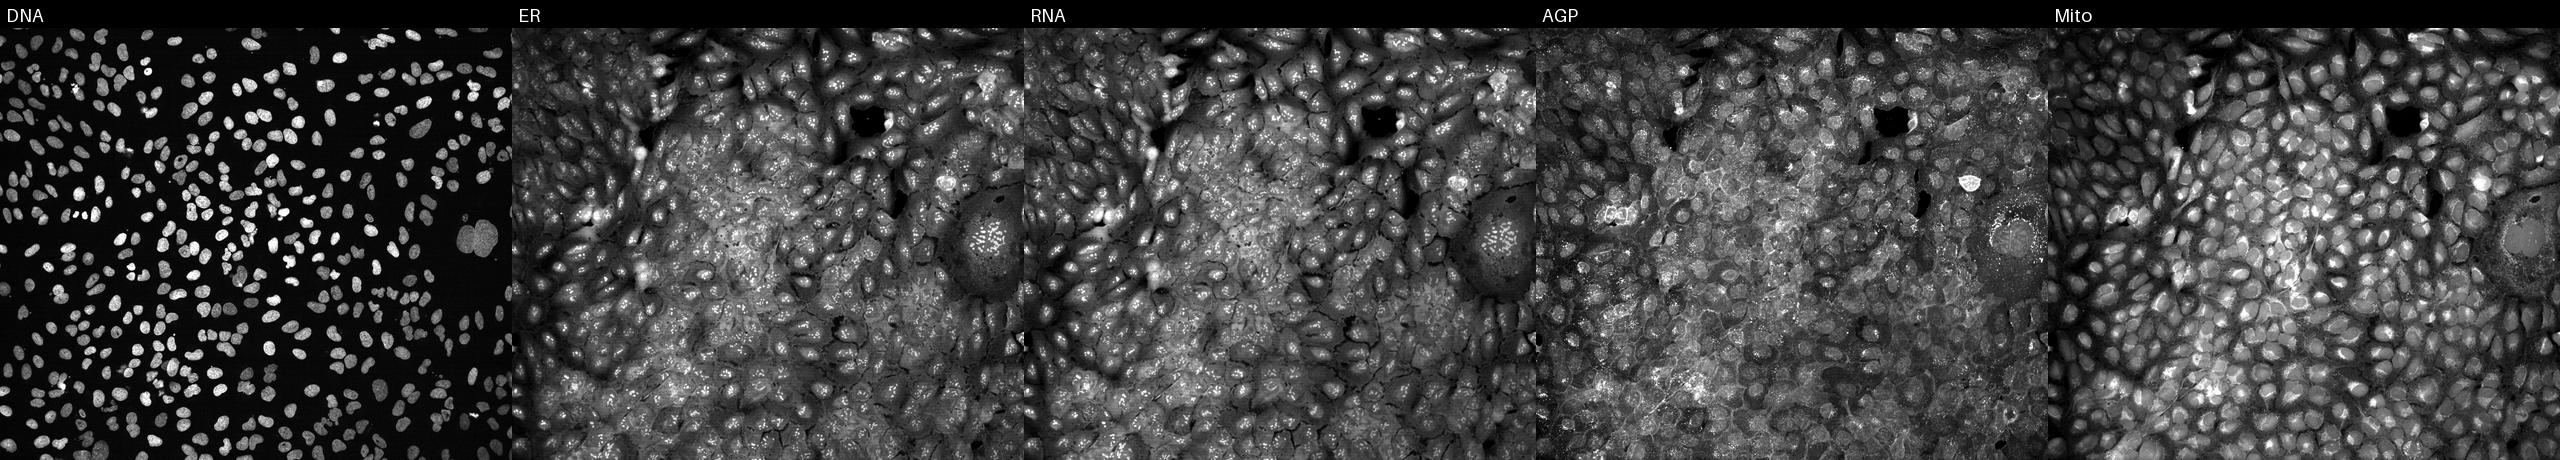
U2OS cells, Cell Painting assay, following CRISPR knockout of PDE8B. The five panels, left to right, show DNA (nuclei); ER (endoplasmic reticulum); RNA (nucleoli and cytoplasmic RNA); AGP (actin cytoskeleton, Golgi, and plasma membrane); Mito (mitochondria). Each panel is percentile-stretched 16-bit fluorescence.